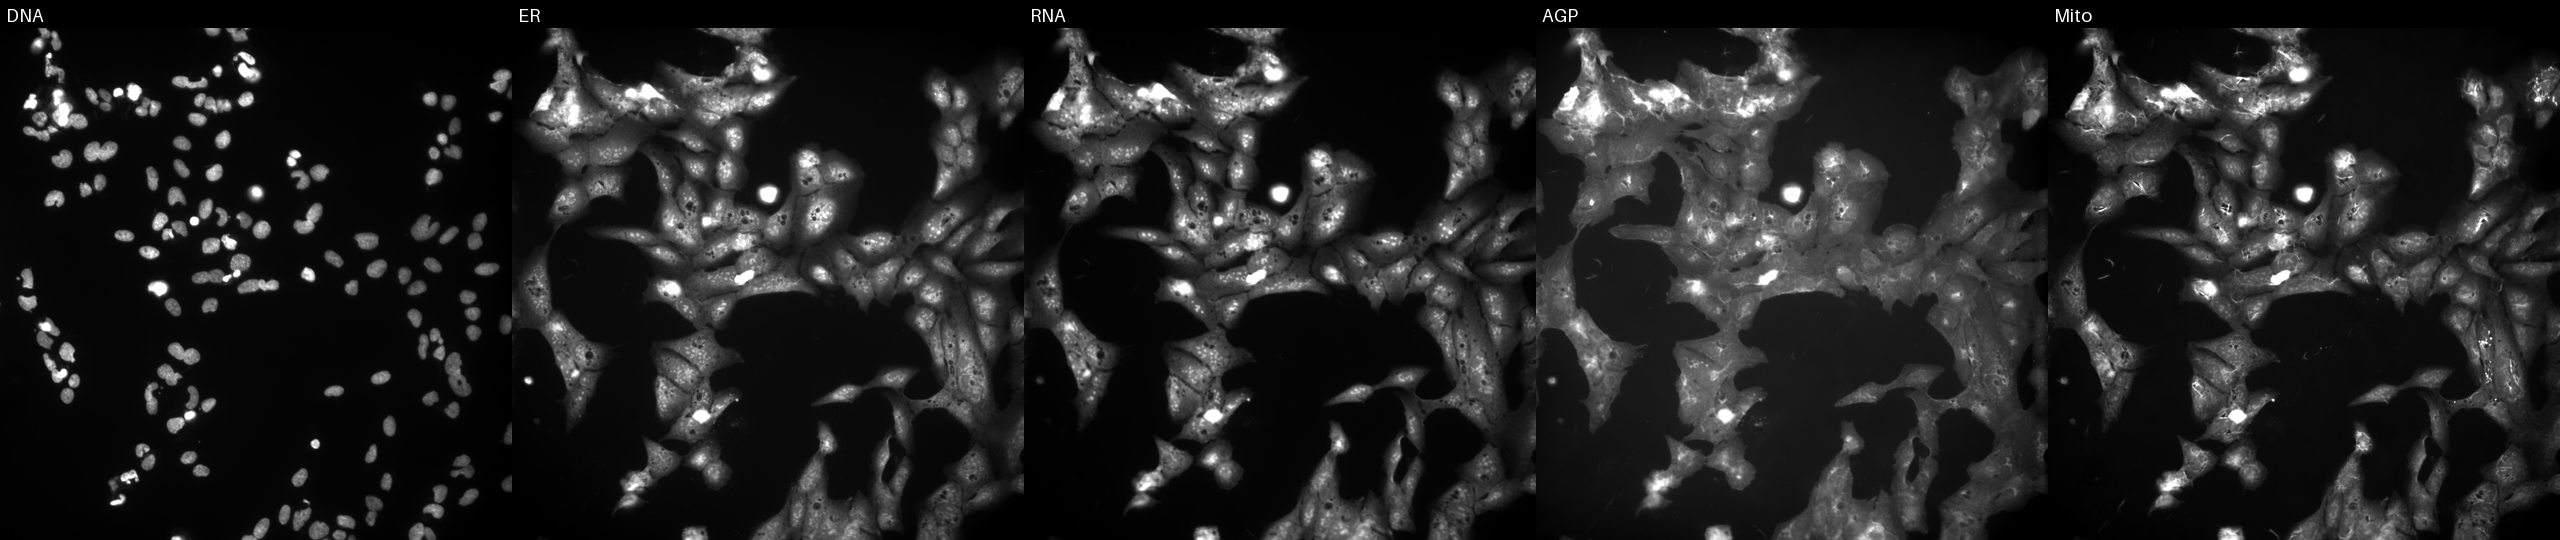
High-content fluorescence microscopy (Cell Painting). Cell line: U2OS. Perturbation: exposed to a small-molecule compound (InChIKey OONNOCDWXGQQOW-UHFFFAOYSA-N) (JUMP id JCP2022_065143). Panels show, left to right, DNA, ER, RNA, AGP, and Mito.